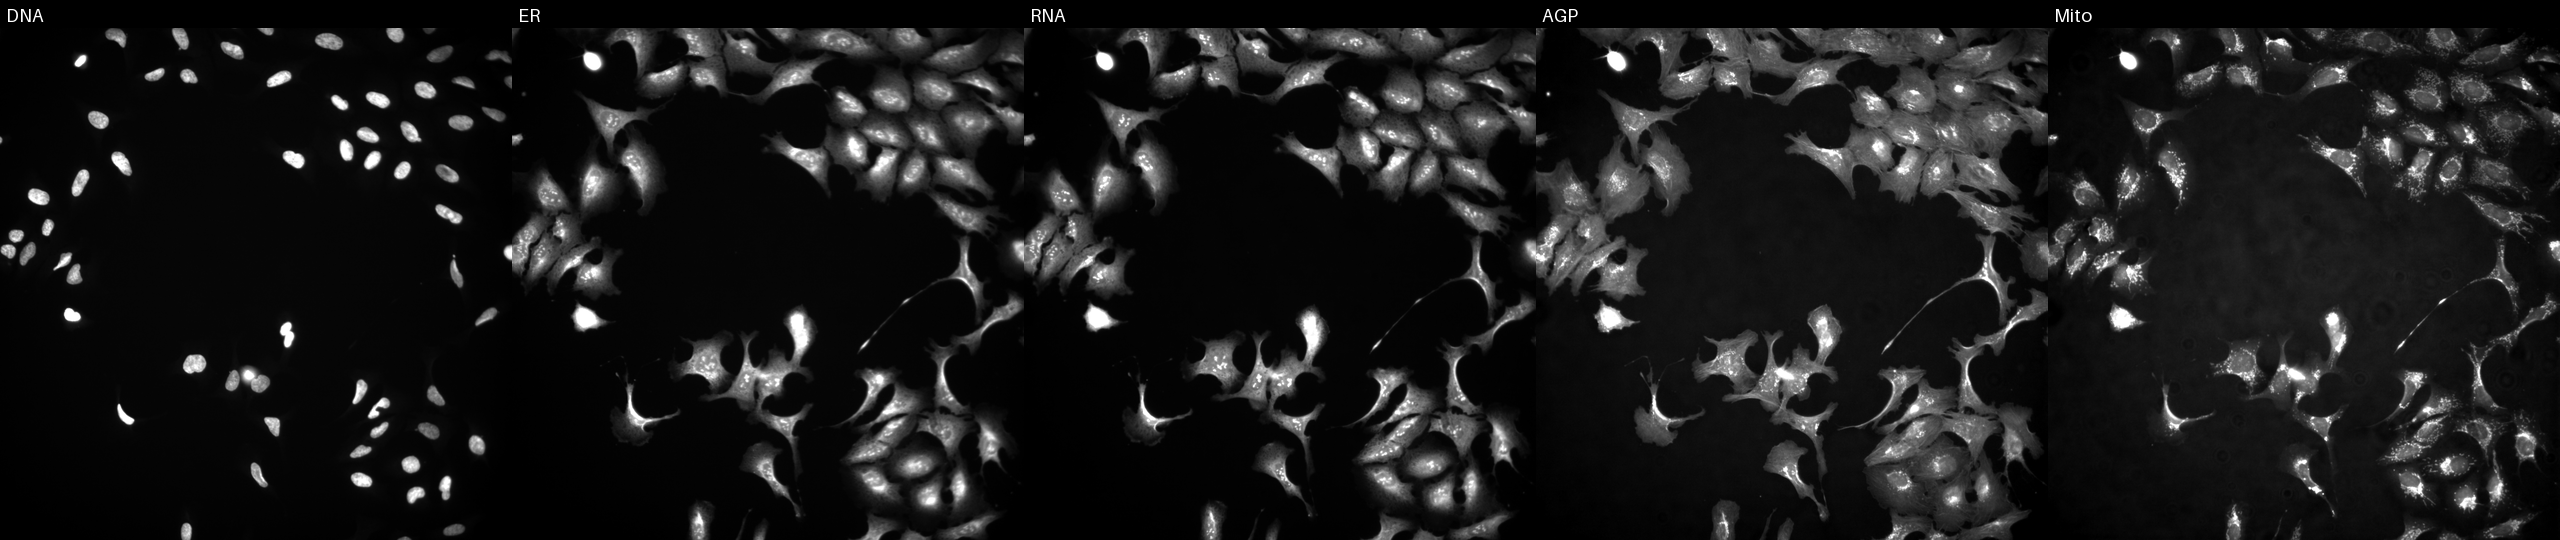
High-content fluorescence microscopy (Cell Painting). Cell line: U2OS. Perturbation: overexpressing CYB5A via ORF transduction (JUMP id JCP2022_900371). Panels show, left to right, DNA, ER, RNA, AGP, and Mito.